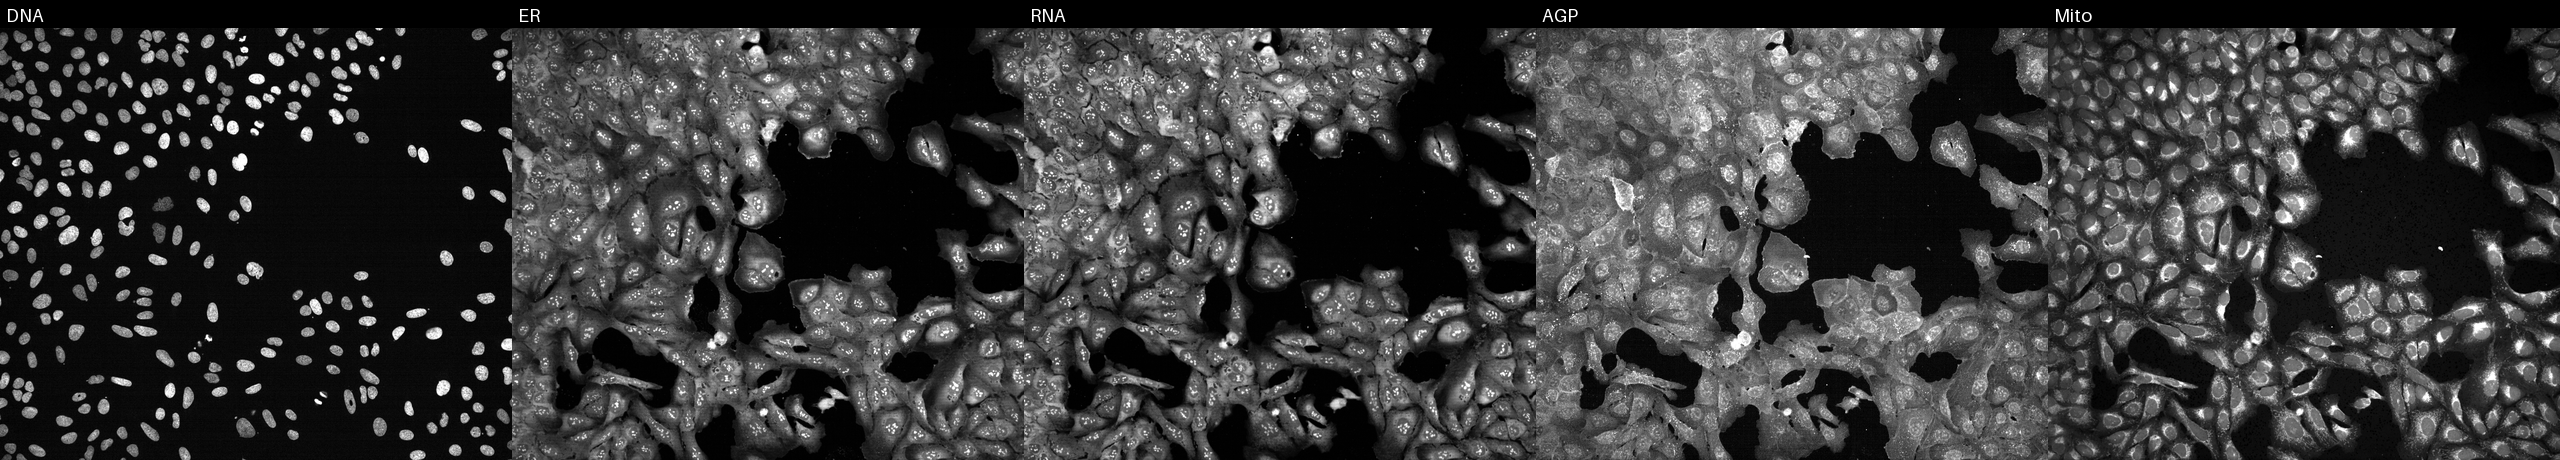
This image strip shows the five Cell Painting channels for a single field of U2OS cells with TAPBP knocked out by CRISPR (JUMP id JCP2022_806954). Channels (left→right): Hoechst 33342, concanavalin A, SYTO 14, phalloidin and WGA, MitoTracker. Source 13, plate CP-CC9-R5-01, well P09.